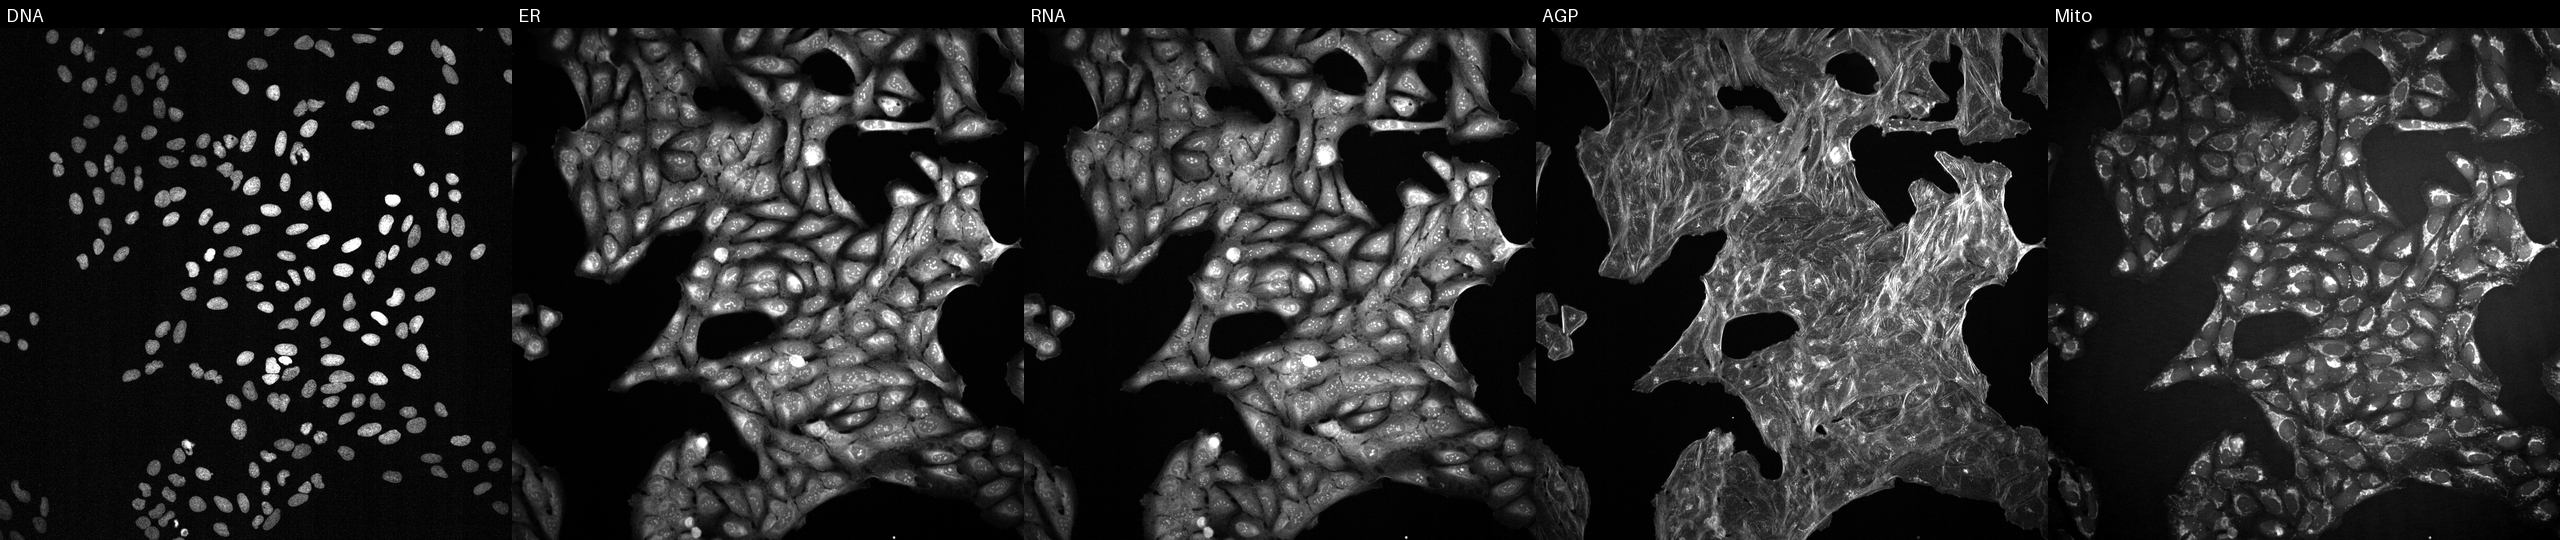
JUMP Cell Painting — TARGET2 plate. U2OS cells perturbed with a small-molecule compound (InChIKey LPAHKJMGDSJDRG-UHFFFAOYSA-N) (JUMP id JCP2022_050830). Panels show, left to right, DNA (nuclei); ER (endoplasmic reticulum); RNA (nucleoli and cytoplasmic RNA); AGP (actin cytoskeleton, Golgi, and plasma membrane); Mito (mitochondria).